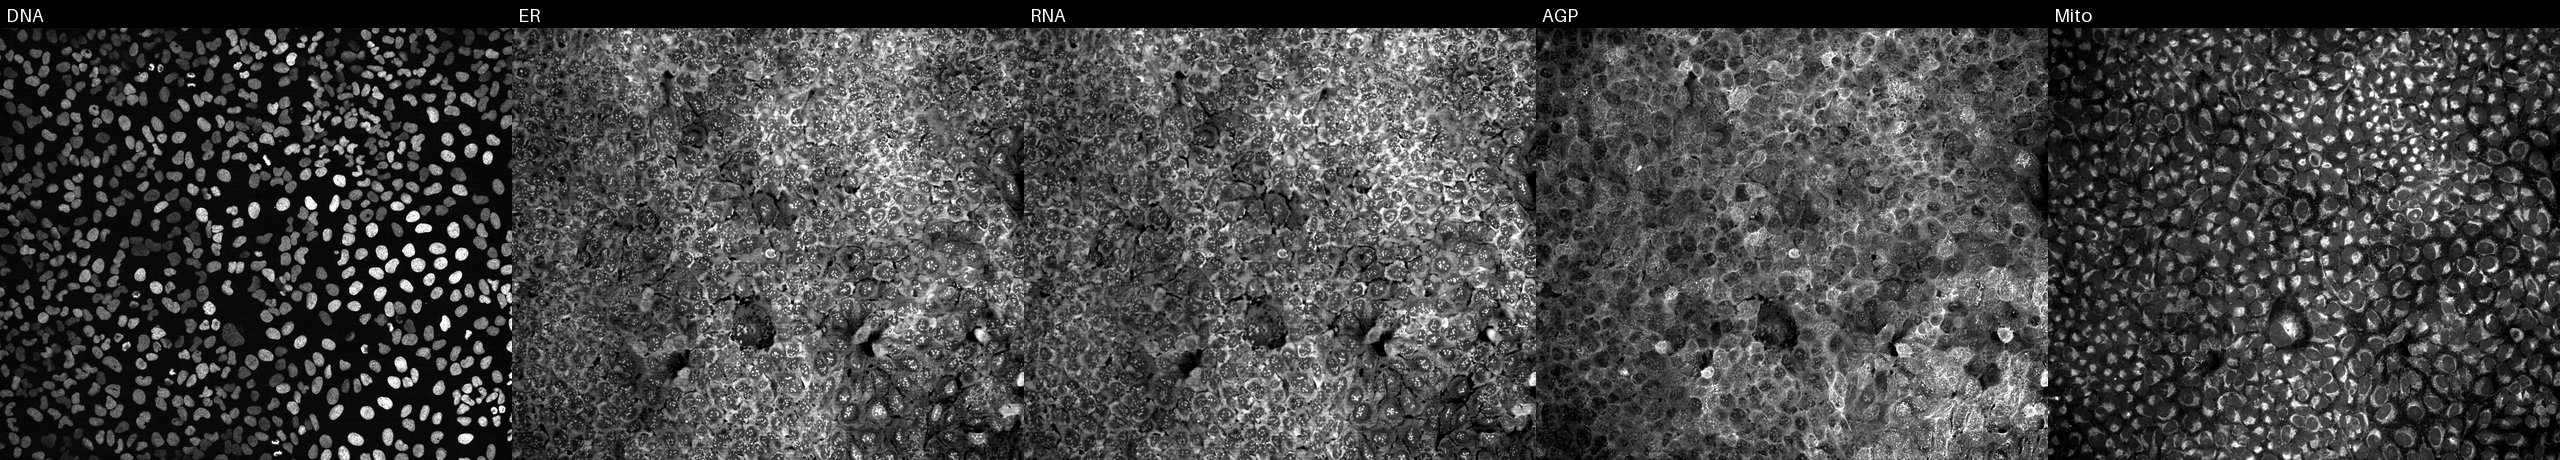
U2OS cells, Cell Painting assay, exposed to the positive-control compound aloxistatin. Panels show, left to right, Hoechst 33342, concanavalin A, SYTO 14, phalloidin and WGA, MitoTracker. Each panel is percentile-stretched 16-bit fluorescence.